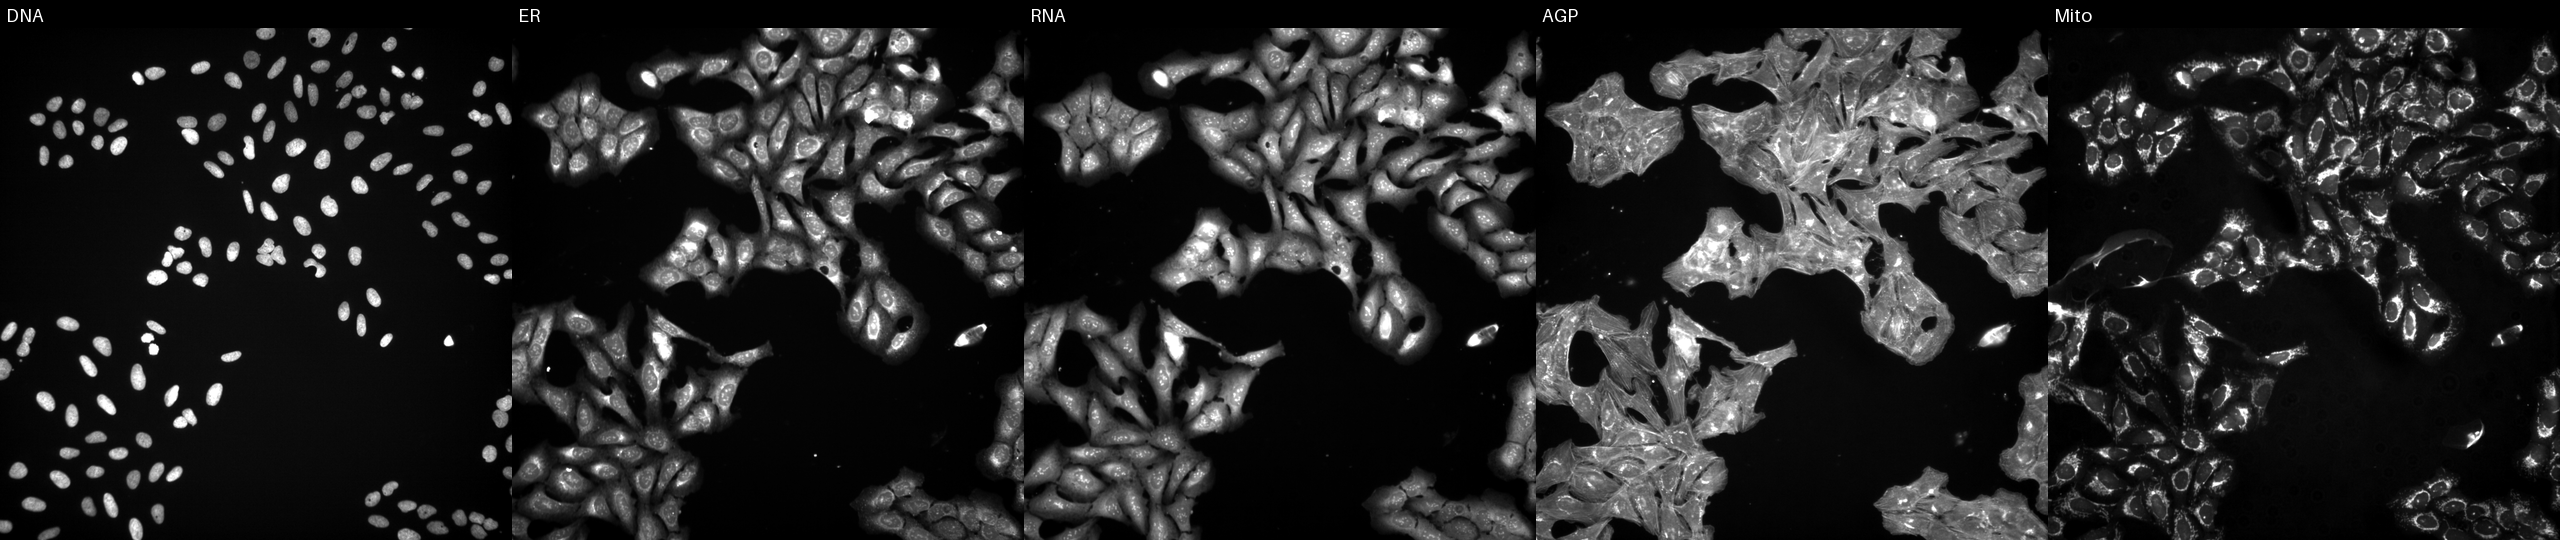
JUMP Cell Painting — TARGET2 plate. U2OS cells treated with a small-molecule compound. The five panels, left to right, show DNA (nuclei); ER (endoplasmic reticulum); RNA (nucleoli and cytoplasmic RNA); AGP (actin cytoskeleton, Golgi, and plasma membrane); Mito (mitochondria). Source 3, plate JCPQC053, well L20.